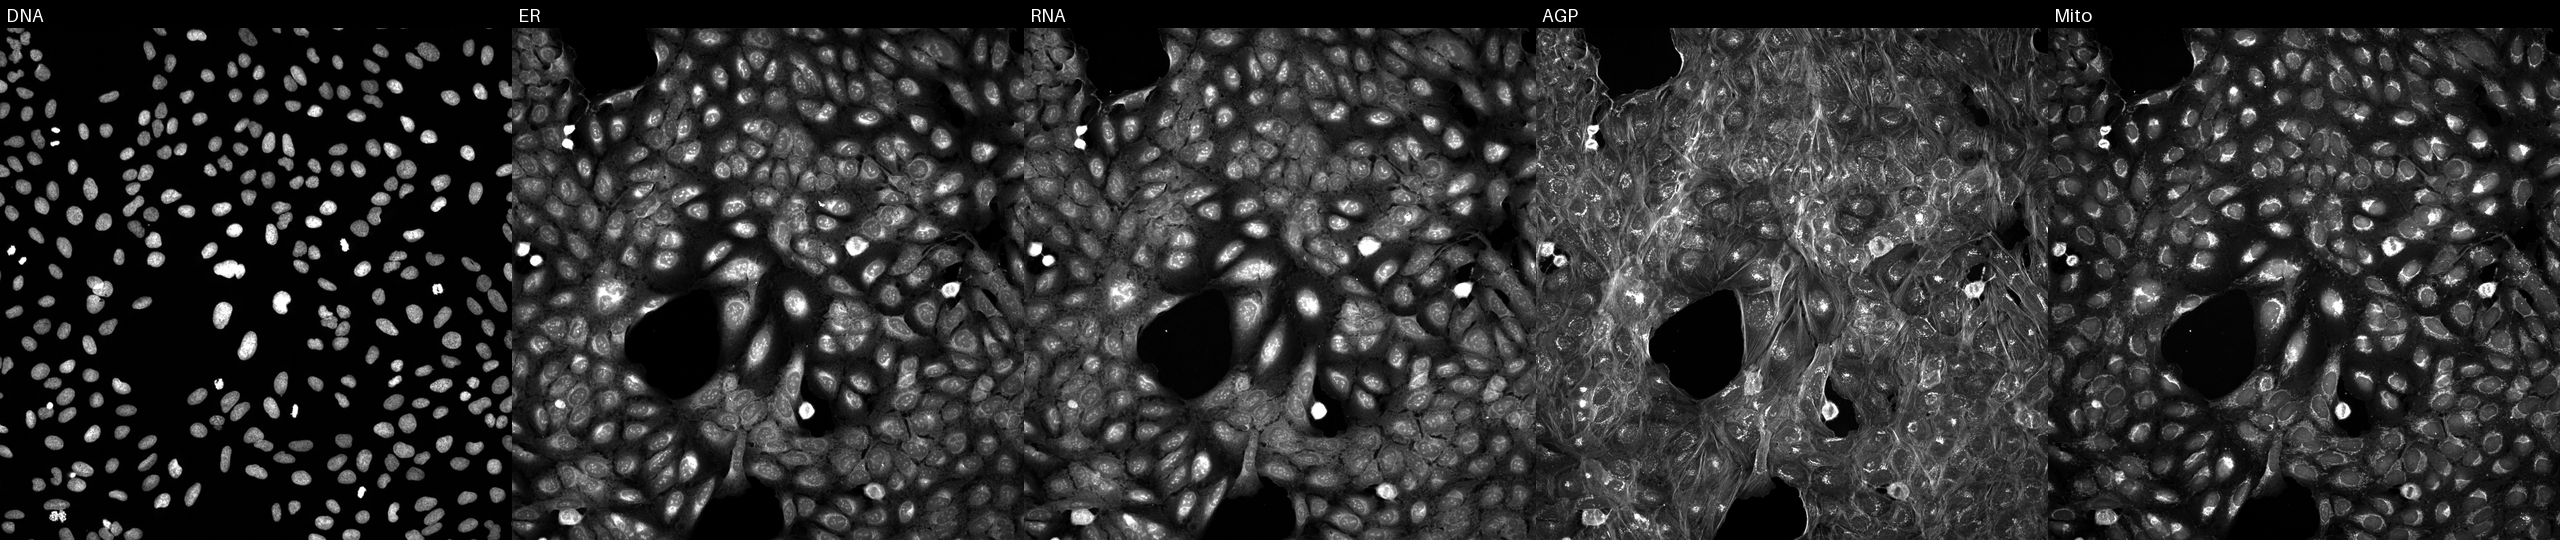
JUMP Cell Painting — TARGET2 plate. U2OS cells perturbed with a small-molecule compound (JUMP id JCP2022_029868). Panels show, left to right, DNA (nuclei); ER (endoplasmic reticulum); RNA (nucleoli and cytoplasmic RNA); AGP (actin cytoskeleton, Golgi, and plasma membrane); Mito (mitochondria).